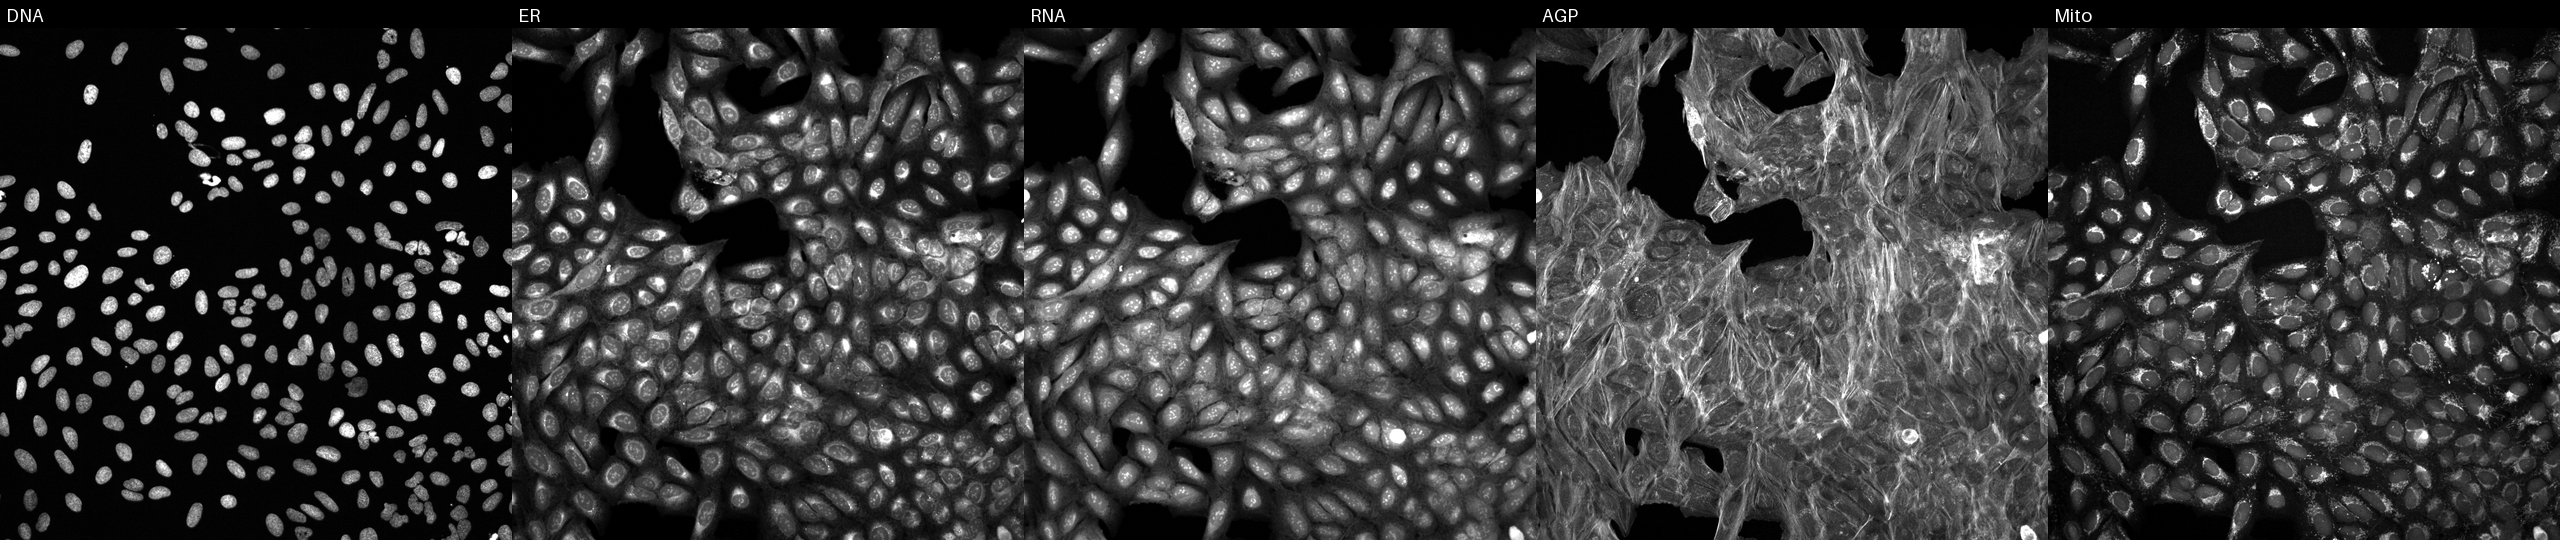
U2OS cells, Cell Painting assay, treated with DMSO vehicle only (negative control) (JUMP id JCP2022_033924). Panels show, left to right, Hoechst 33342, concanavalin A, SYTO 14, phalloidin and WGA, MitoTracker. Each panel is percentile-stretched 16-bit fluorescence. Source 6, plate 110000293093, well E23.